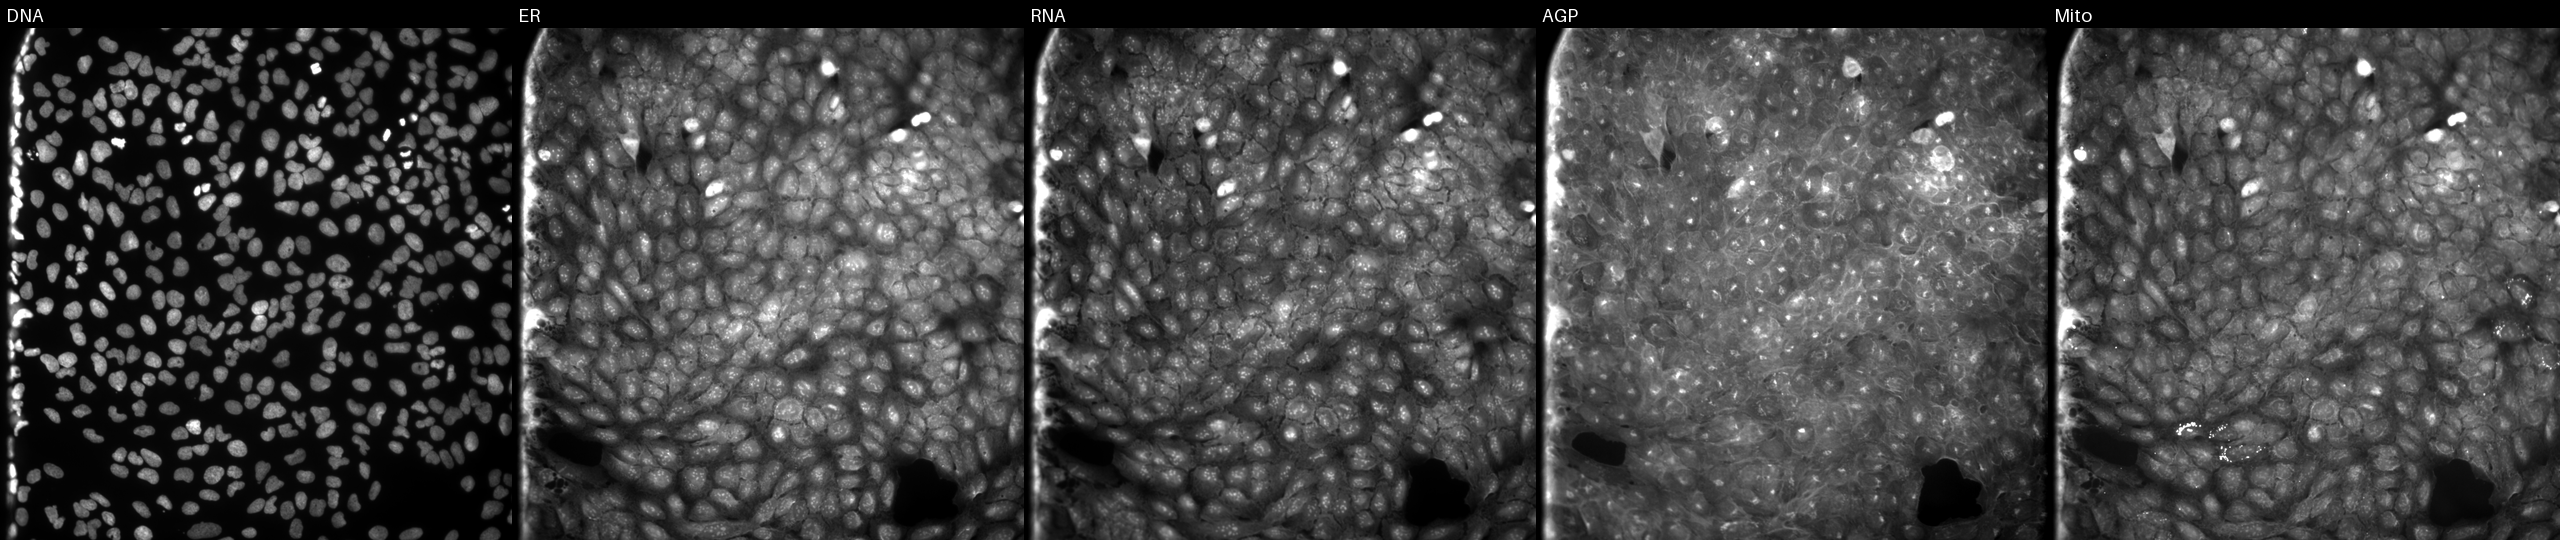
This image strip shows the five Cell Painting channels for a single field of U2OS cells perturbed with a small-molecule compound (InChIKey KJPYPBLKSFPWTP-UHFFFAOYSA-N) (JUMP id JCP2022_045055). Panels show, left to right, Hoechst 33342, concanavalin A, SYTO 14, phalloidin and WGA, MitoTracker. Source 9, plate GR00003382, well T08.